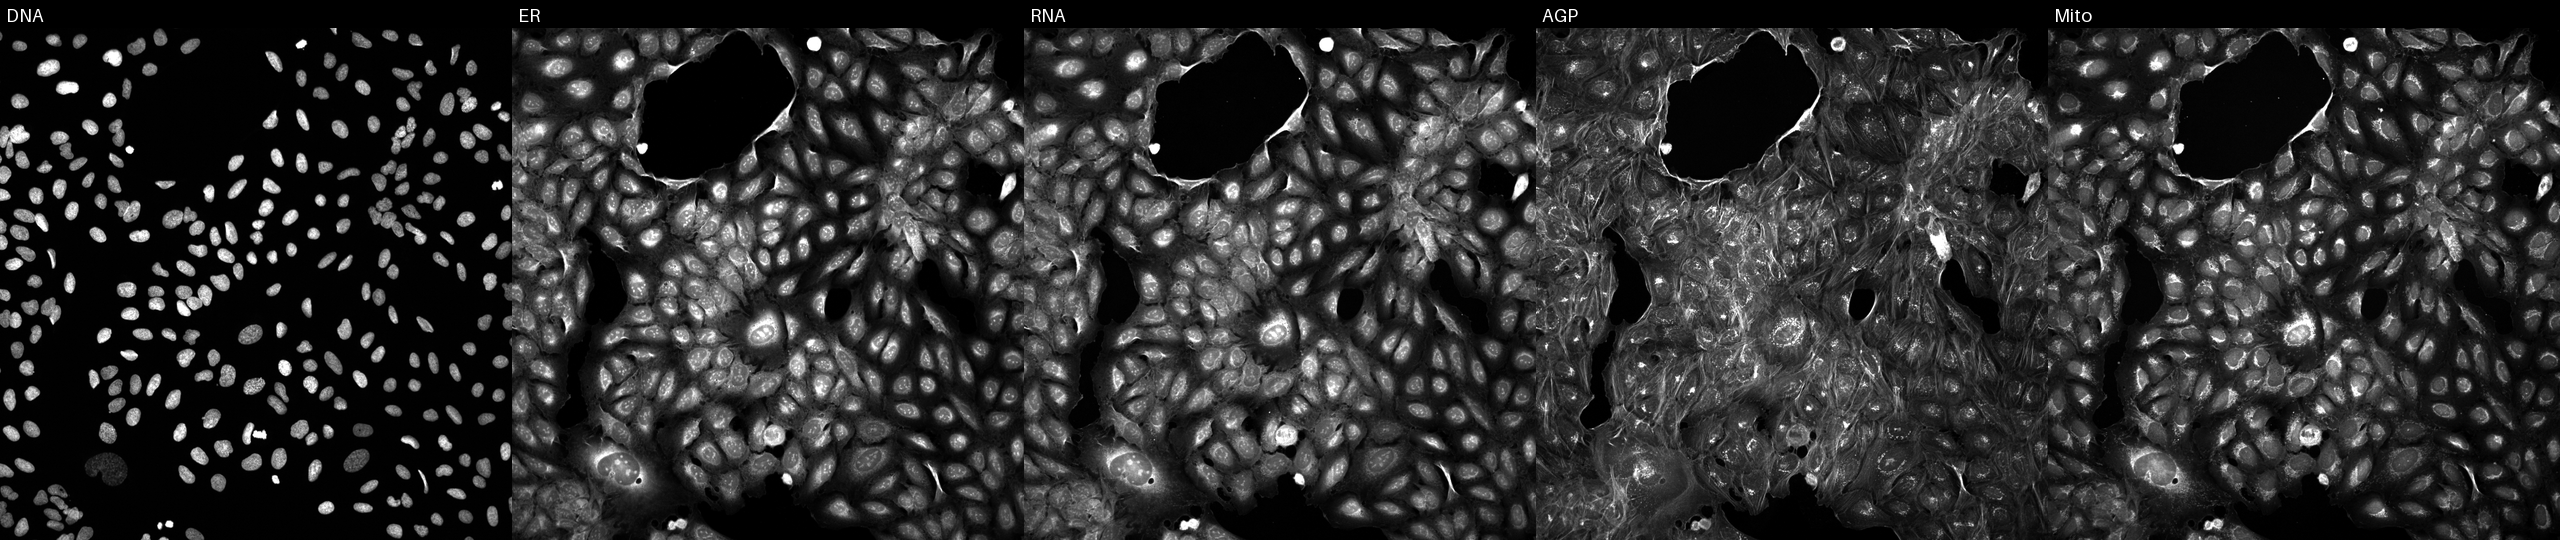
High-content fluorescence microscopy (Cell Painting). Cell line: U2OS. Perturbation: exposed to a small-molecule compound (InChIKey HDWLLVWUXZCORX-UHFFFAOYSA-N). The five panels, left to right, show DNA (nuclei); ER (endoplasmic reticulum); RNA (nucleoli and cytoplasmic RNA); AGP (actin cytoskeleton, Golgi, and plasma membrane); Mito (mitochondria).